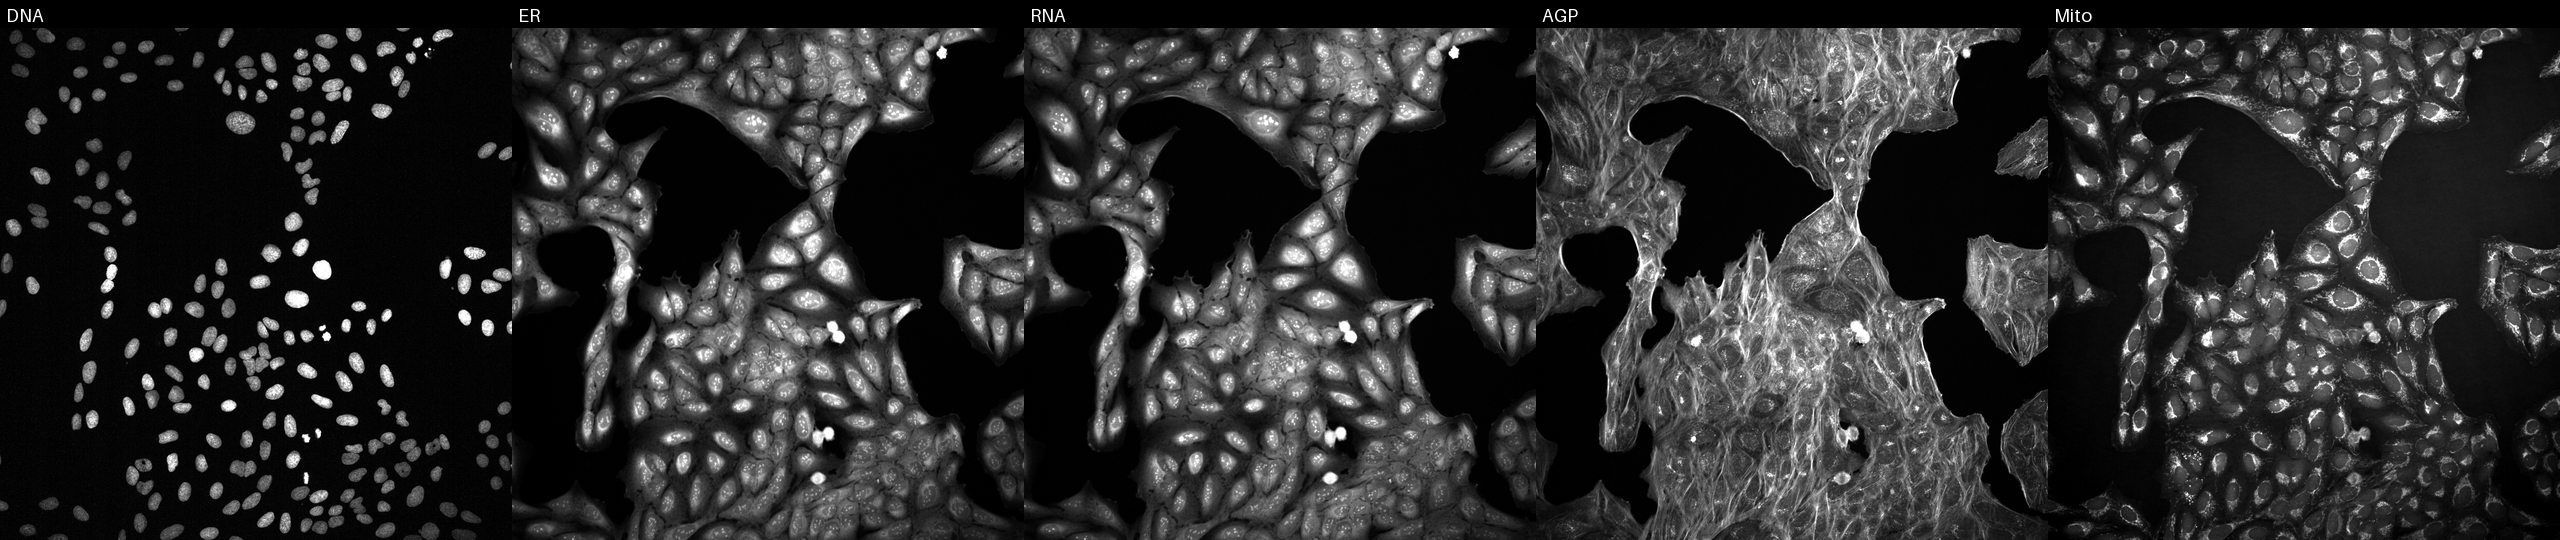
U2OS cells, Cell Painting assay, treated with a small-molecule compound (InChIKey AXJDPKPBHTUQSD-UHFFFAOYSA-N). From left to right: DNA (nuclei); ER (endoplasmic reticulum); RNA (nucleoli and cytoplasmic RNA); AGP (actin cytoskeleton, Golgi, and plasma membrane); Mito (mitochondria). Each panel is percentile-stretched 16-bit fluorescence. Source 2, plate 1053601763, well I19.